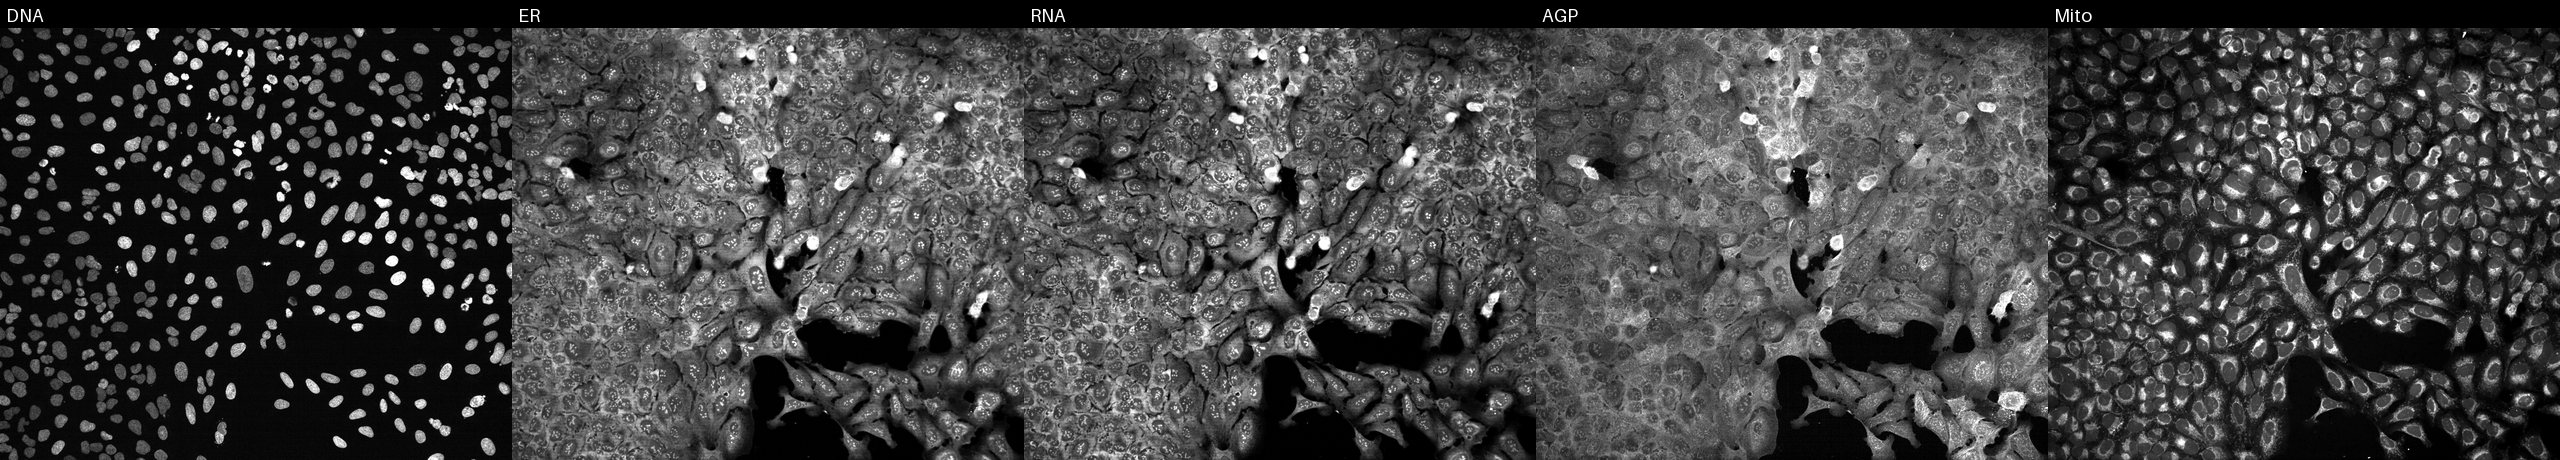
JUMP Cell Painting — CRISPR plate. U2OS cells with ISG20L2 knocked out by CRISPR. Panels show, left to right, Hoechst 33342, concanavalin A, SYTO 14, phalloidin and WGA, MitoTracker.